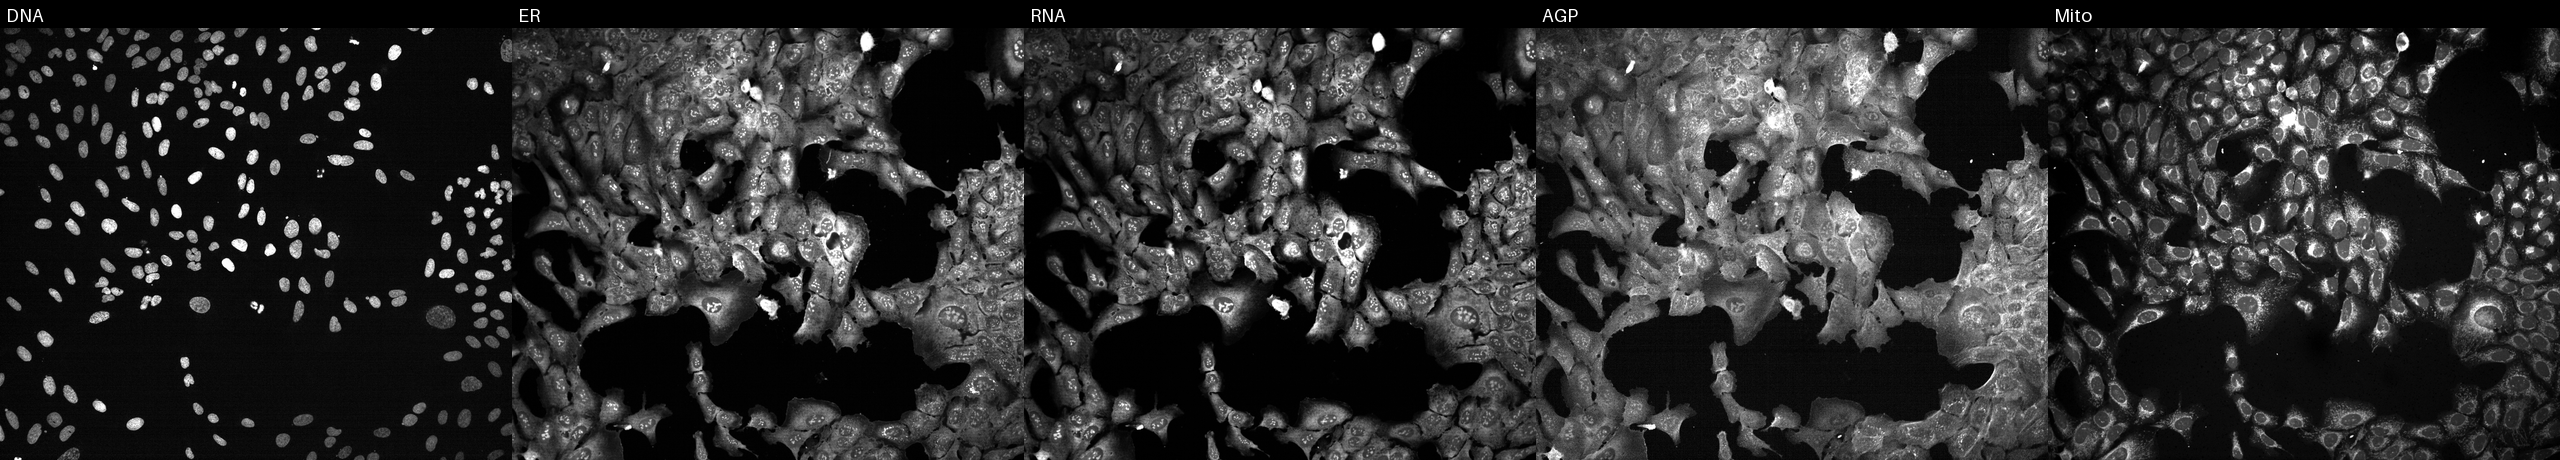
Five-channel Cell Painting image of U2OS cells CRISPR-edited to disrupt DDX52. From left to right: DNA (nuclei); ER (endoplasmic reticulum); RNA (nucleoli and cytoplasmic RNA); AGP (actin cytoskeleton, Golgi, and plasma membrane); Mito (mitochondria).